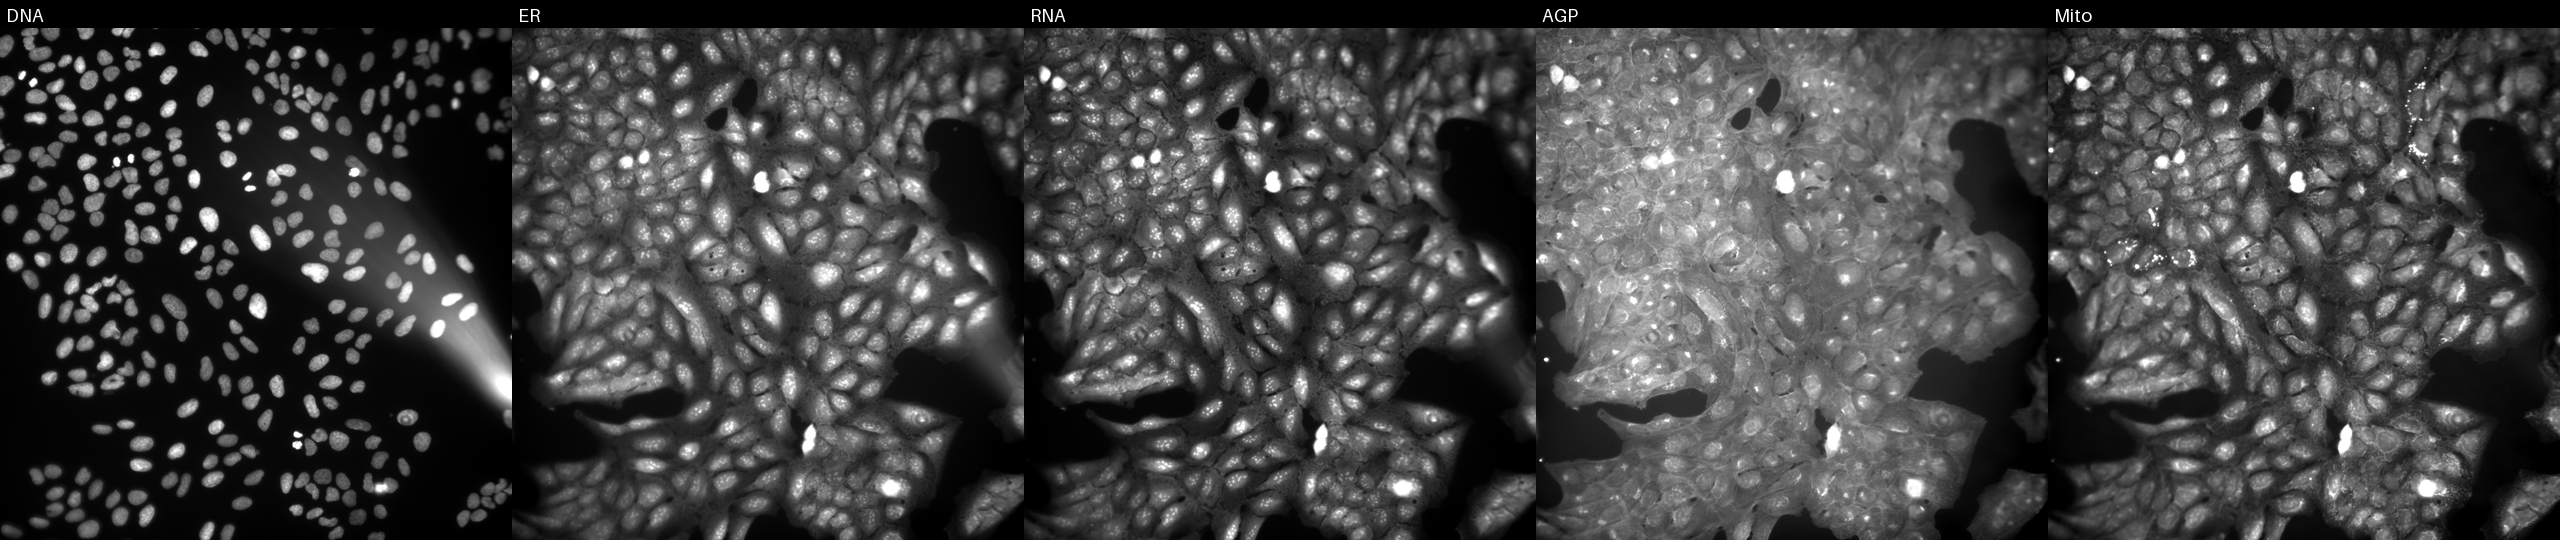
Channels (left→right): Hoechst 33342, concanavalin A, SYTO 14, phalloidin and WGA, MitoTracker. U2OS osteosarcoma cells exposed to DMSO alone as a negative control. Cell Painting assay, JUMP-CP dataset. Source 9, plate GR00003382, well C47.